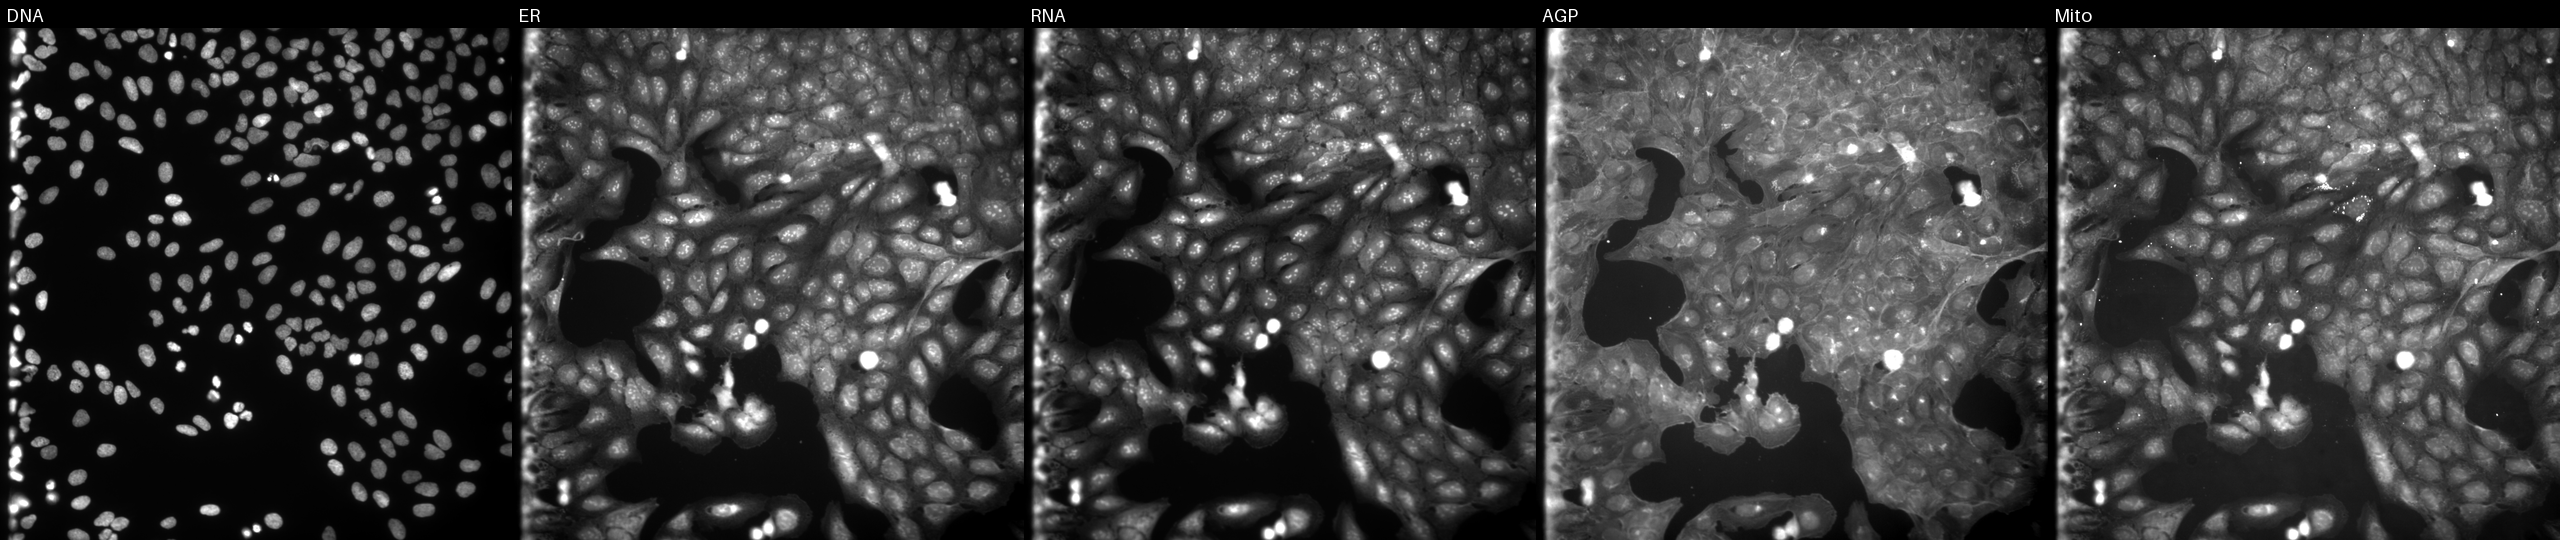
This image strip shows the five Cell Painting channels for a single field of U2OS cells exposed to a small-molecule compound (InChIKey BKJJXWSDOQNYCR-UHFFFAOYSA-N) (JUMP id JCP2022_006923). The five panels, left to right, show DNA, ER, RNA, AGP, and Mito.